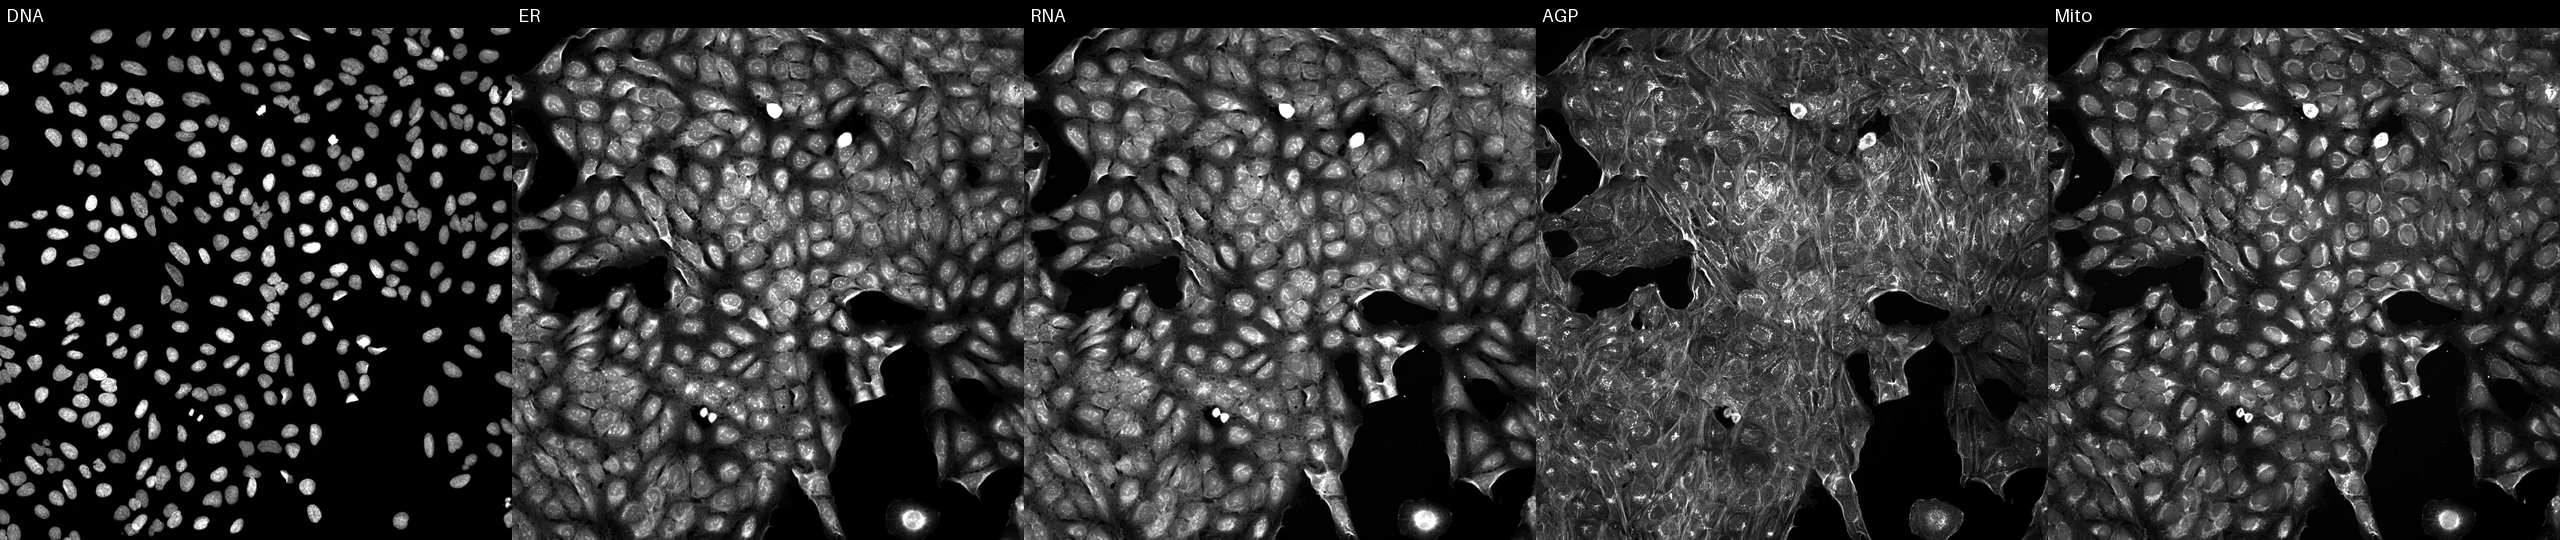
JUMP Cell Painting — COMPOUND plate. U2OS cells exposed to a small-molecule compound (InChIKey GVMQUCGRMXYKRT-UHFFFAOYSA-N) (JUMP id JCP2022_028055). Channels (left→right): DNA (nuclei); ER (endoplasmic reticulum); RNA (nucleoli and cytoplasmic RNA); AGP (actin cytoskeleton, Golgi, and plasma membrane); Mito (mitochondria).